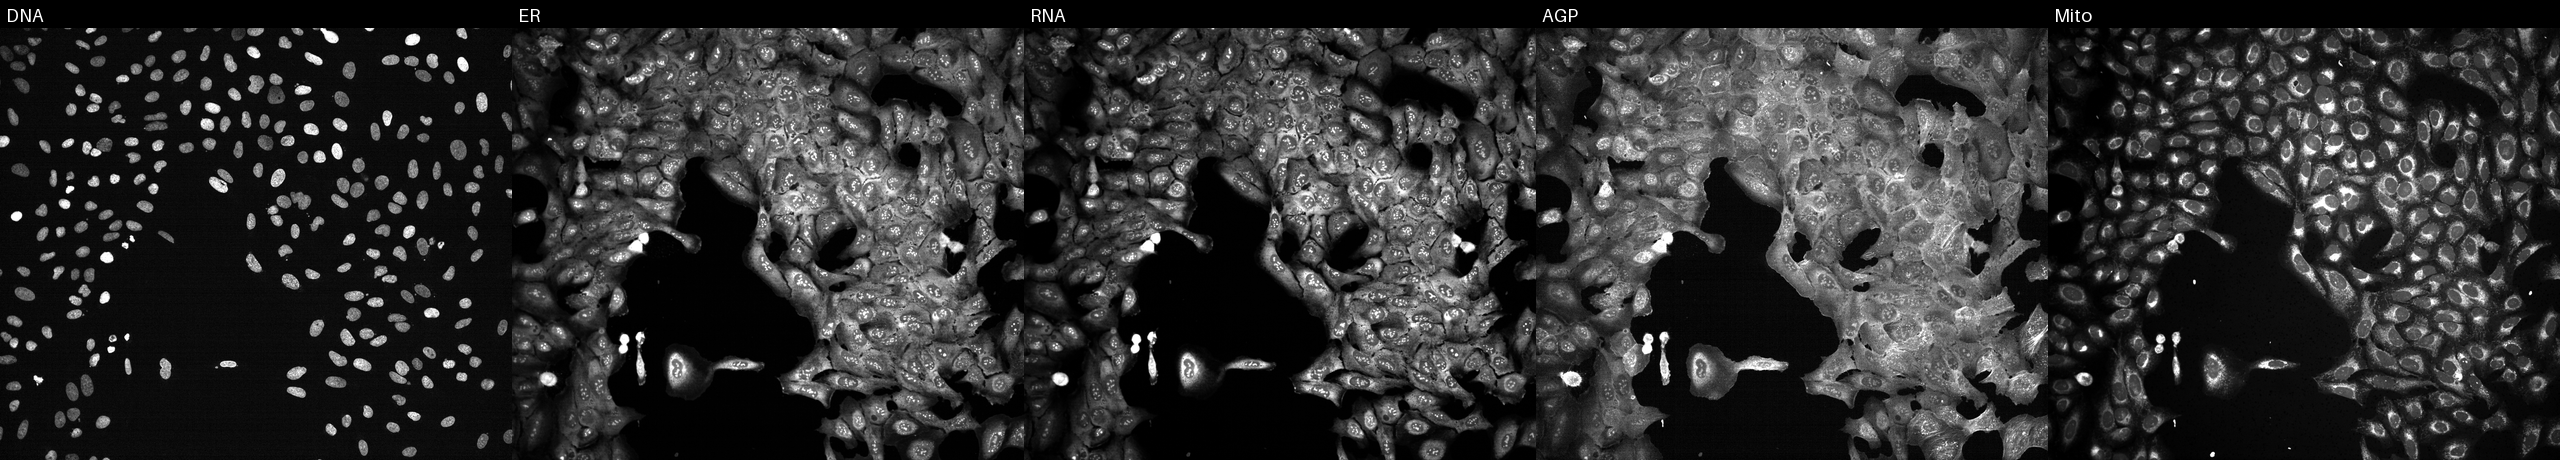
U2OS cells, Cell Painting assay, following CRISPR knockout of NOD1 (JUMP id JCP2022_804634). From left to right: DNA, ER, RNA, AGP, and Mito. Each panel is percentile-stretched 16-bit fluorescence. Source 13, plate CP-CC9-R3-02, well G18.